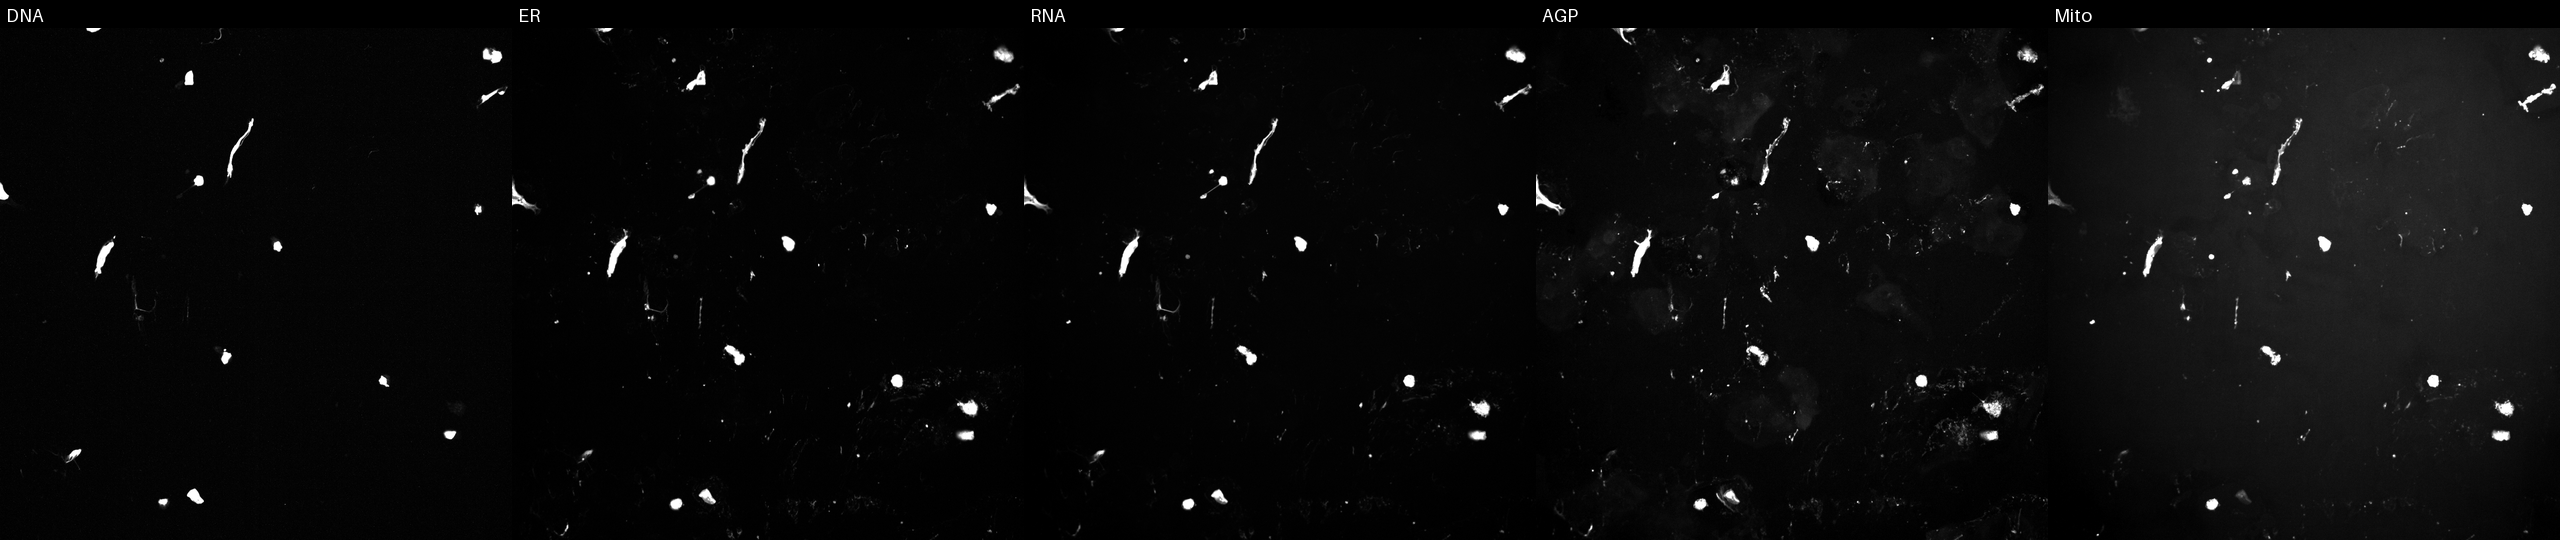
U2OS cells, Cell Painting assay, perturbed with a small-molecule compound. Panels show, left to right, DNA, ER, RNA, AGP, and Mito. Each panel is percentile-stretched 16-bit fluorescence.